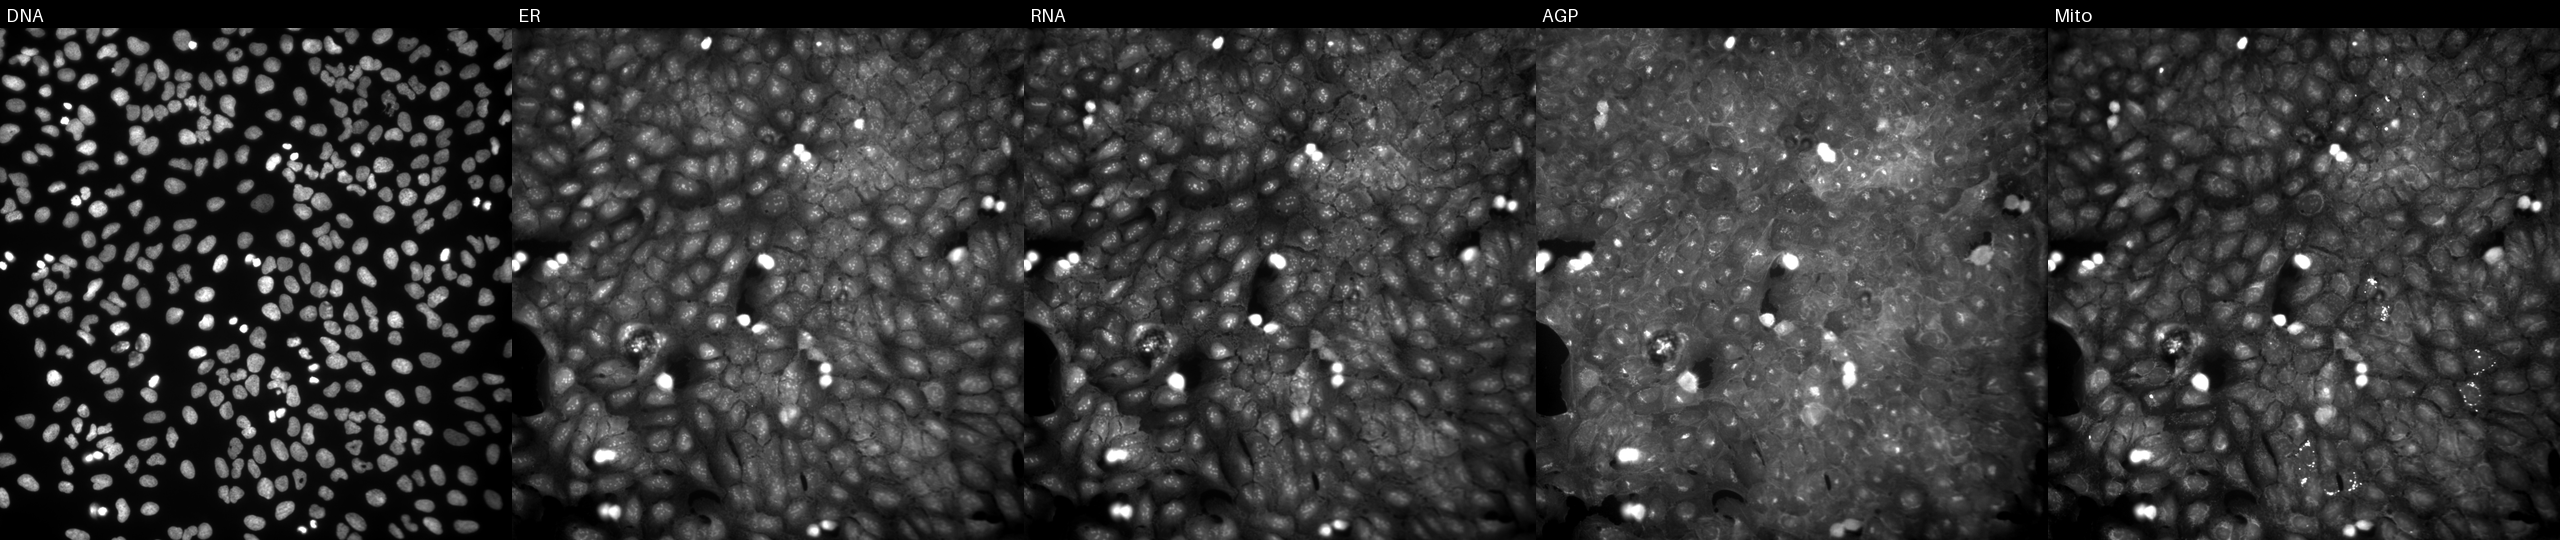
High-content fluorescence microscopy (Cell Painting). Cell line: U2OS. Perturbation: exposed to a small-molecule compound. The five panels, left to right, show DNA, ER, RNA, AGP, and Mito.